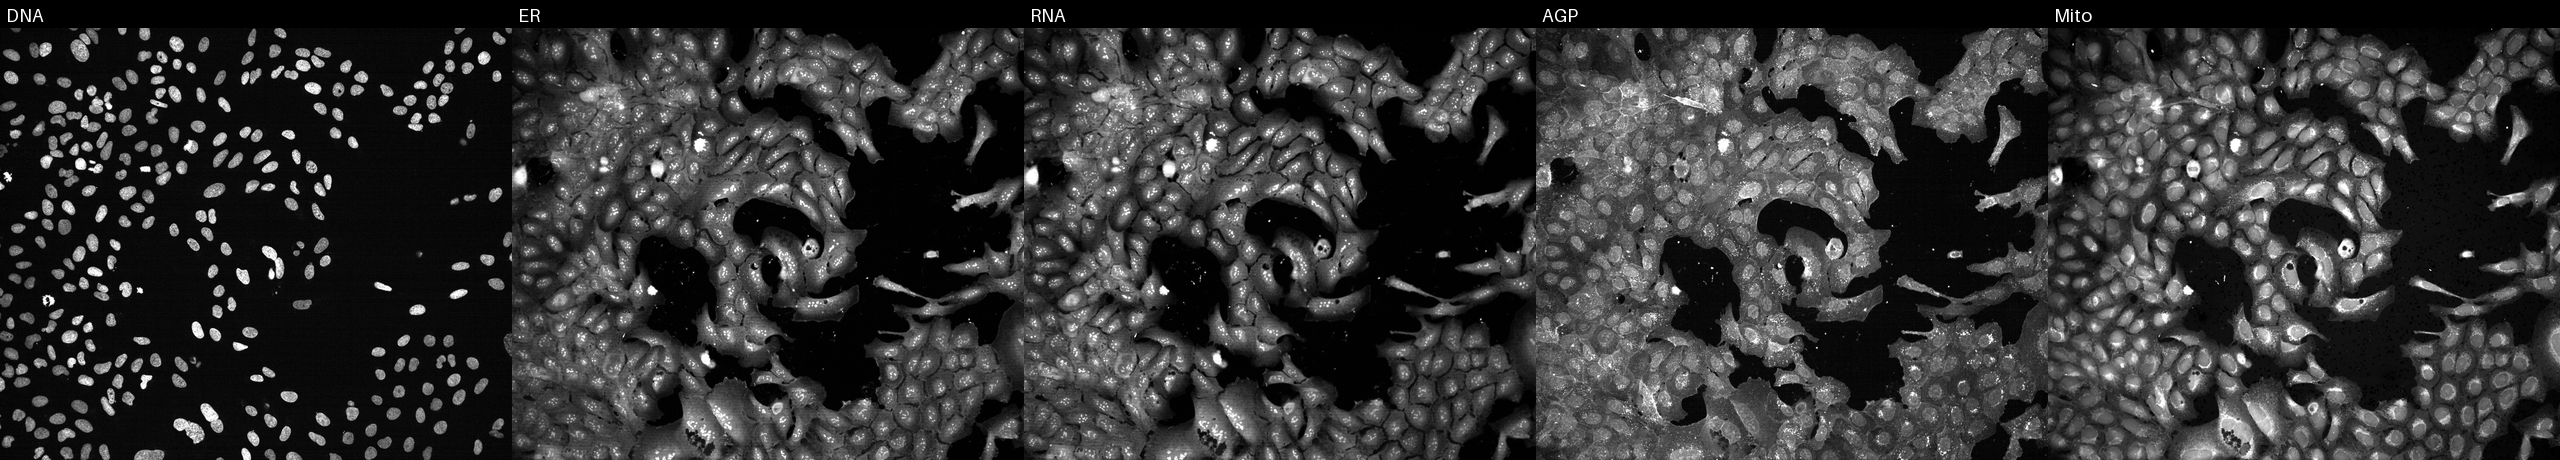
This image strip shows the five Cell Painting channels for a single field of U2OS cells following CRISPR knockout of ABCC6 (JUMP id JCP2022_800048). Channels (left→right): DNA (nuclei); ER (endoplasmic reticulum); RNA (nucleoli and cytoplasmic RNA); AGP (actin cytoskeleton, Golgi, and plasma membrane); Mito (mitochondria).